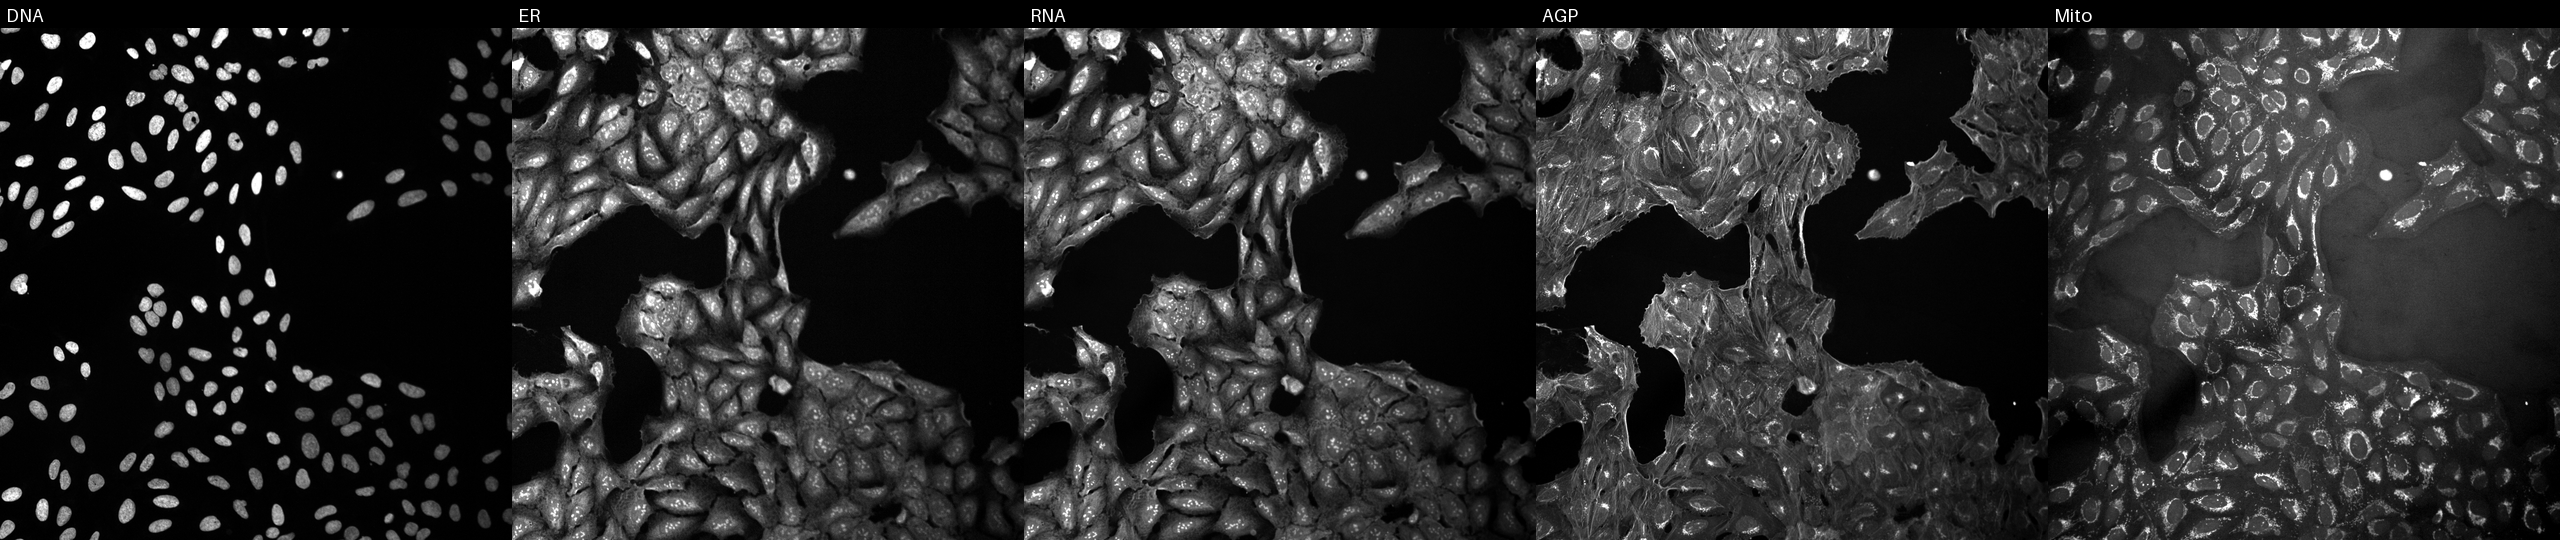
High-content fluorescence microscopy (Cell Painting). Cell line: U2OS. Perturbation: treated with a small-molecule compound (InChIKey VMMYJNSRWAGUGS-UHFFFAOYSA-N) [SMILES: Cc1cc(C)n(CC(=O)N2CCCC2c2ncc(Cc3cccc(Cl)c3)o2)c(=O)n1]. Channels (left→right): DNA, ER, RNA, AGP, and Mito.